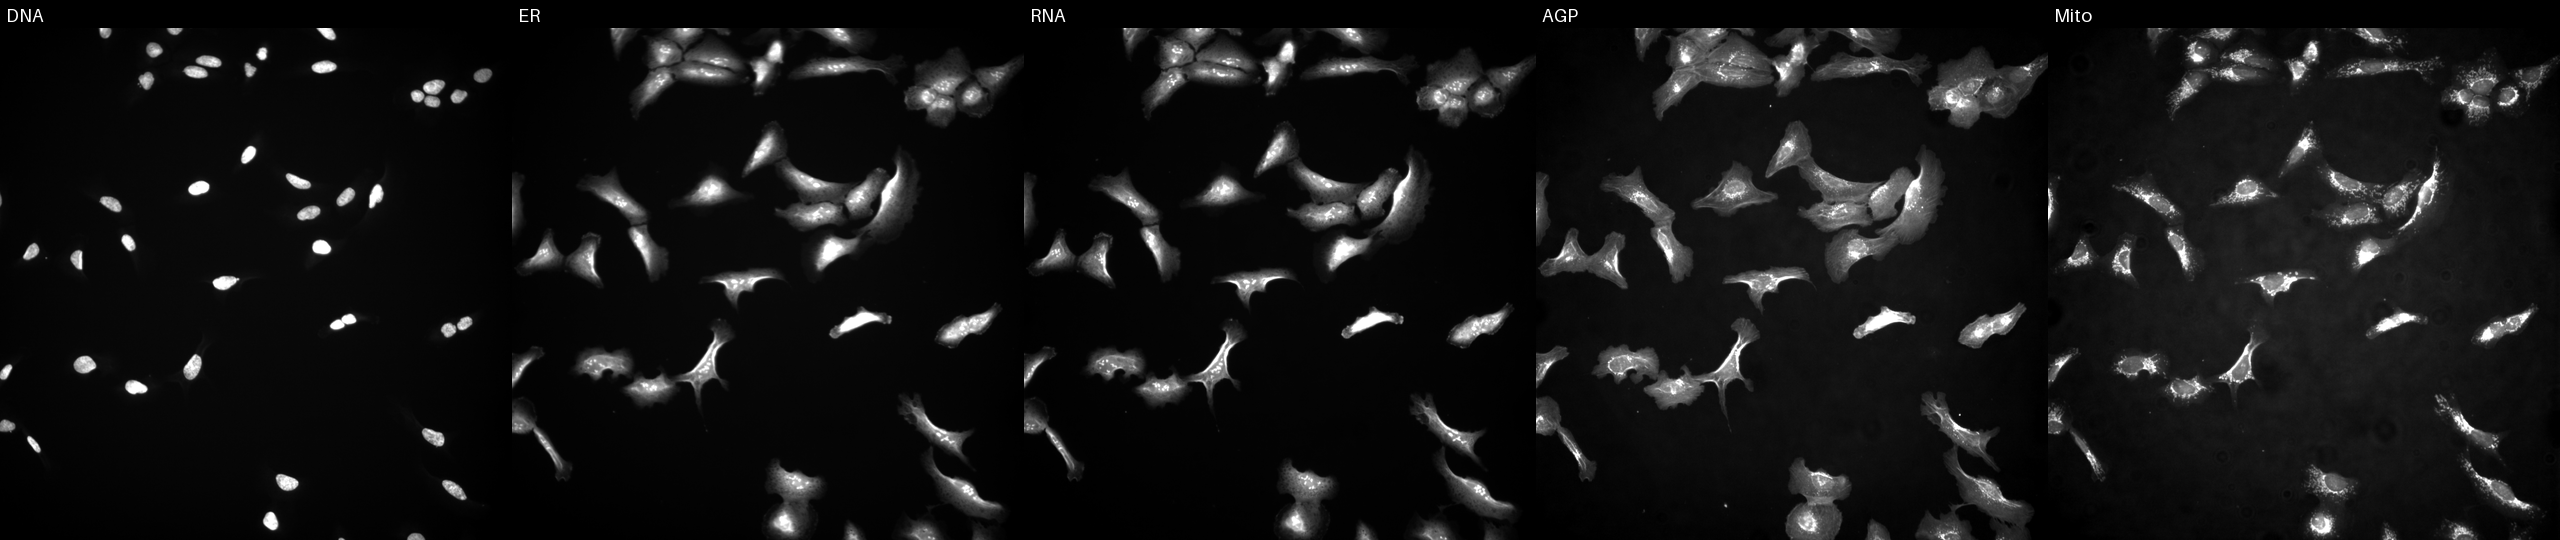
From left to right: DNA (nuclei); ER (endoplasmic reticulum); RNA (nucleoli and cytoplasmic RNA); AGP (actin cytoskeleton, Golgi, and plasma membrane); Mito (mitochondria). U2OS osteosarcoma cells overexpressing ZNF257 via ORF transduction. Cell Painting assay, JUMP-CP dataset.